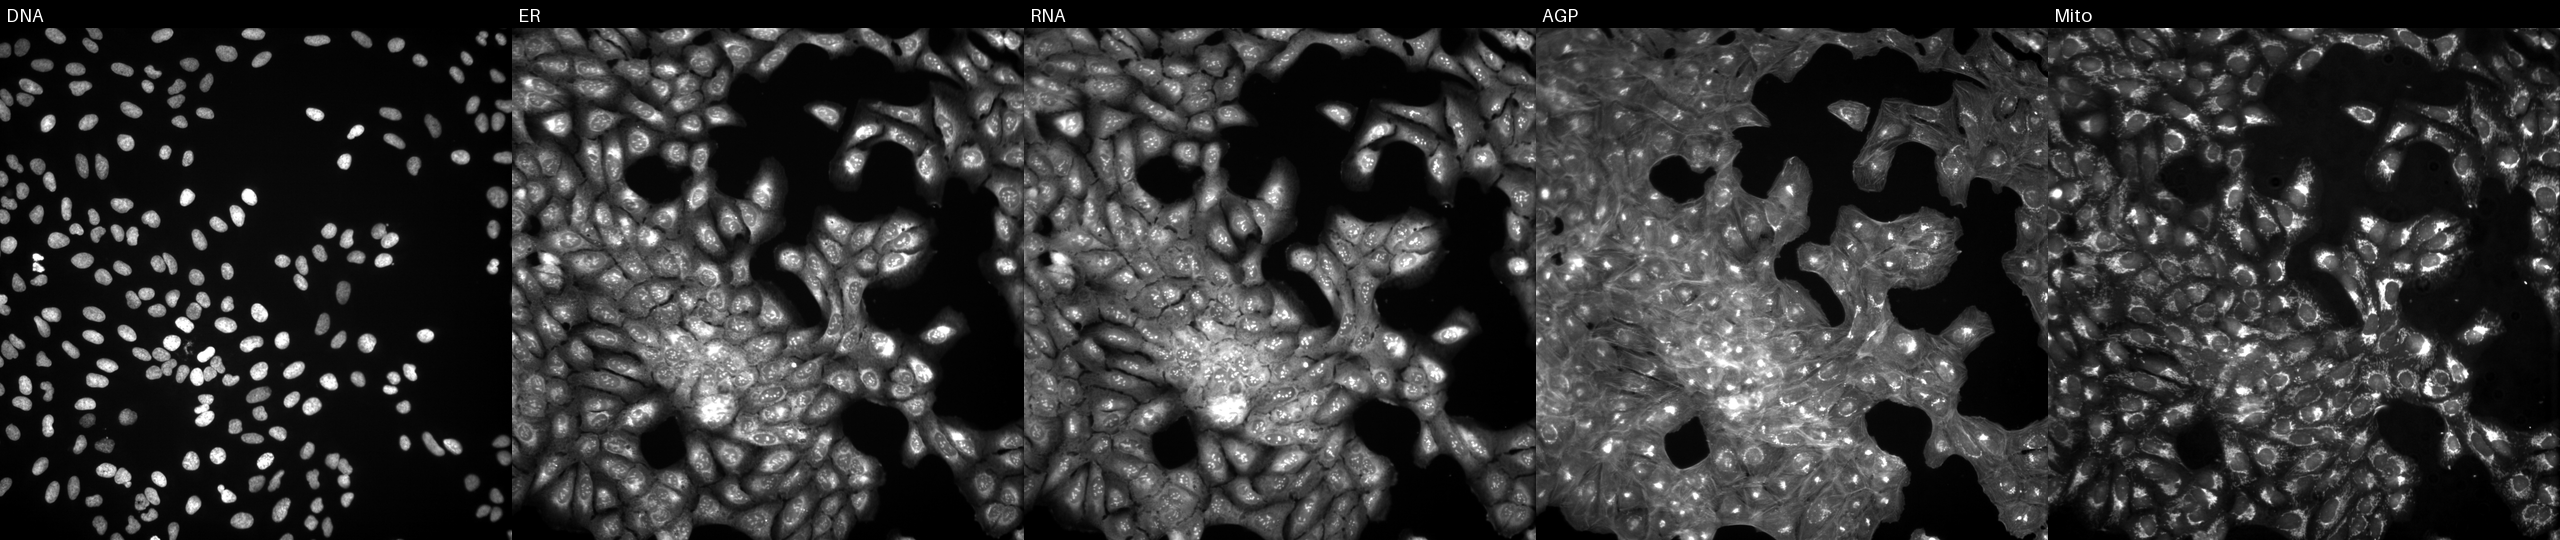
The five panels, left to right, show DNA (nuclei); ER (endoplasmic reticulum); RNA (nucleoli and cytoplasmic RNA); AGP (actin cytoskeleton, Golgi, and plasma membrane); Mito (mitochondria). U2OS osteosarcoma cells treated with a small-molecule compound (InChIKey NHXLMOGPVYXJNR-UHFFFAOYSA-N). Cell Painting assay, JUMP-CP dataset. Source 3, plate JCPQC052, well O24.